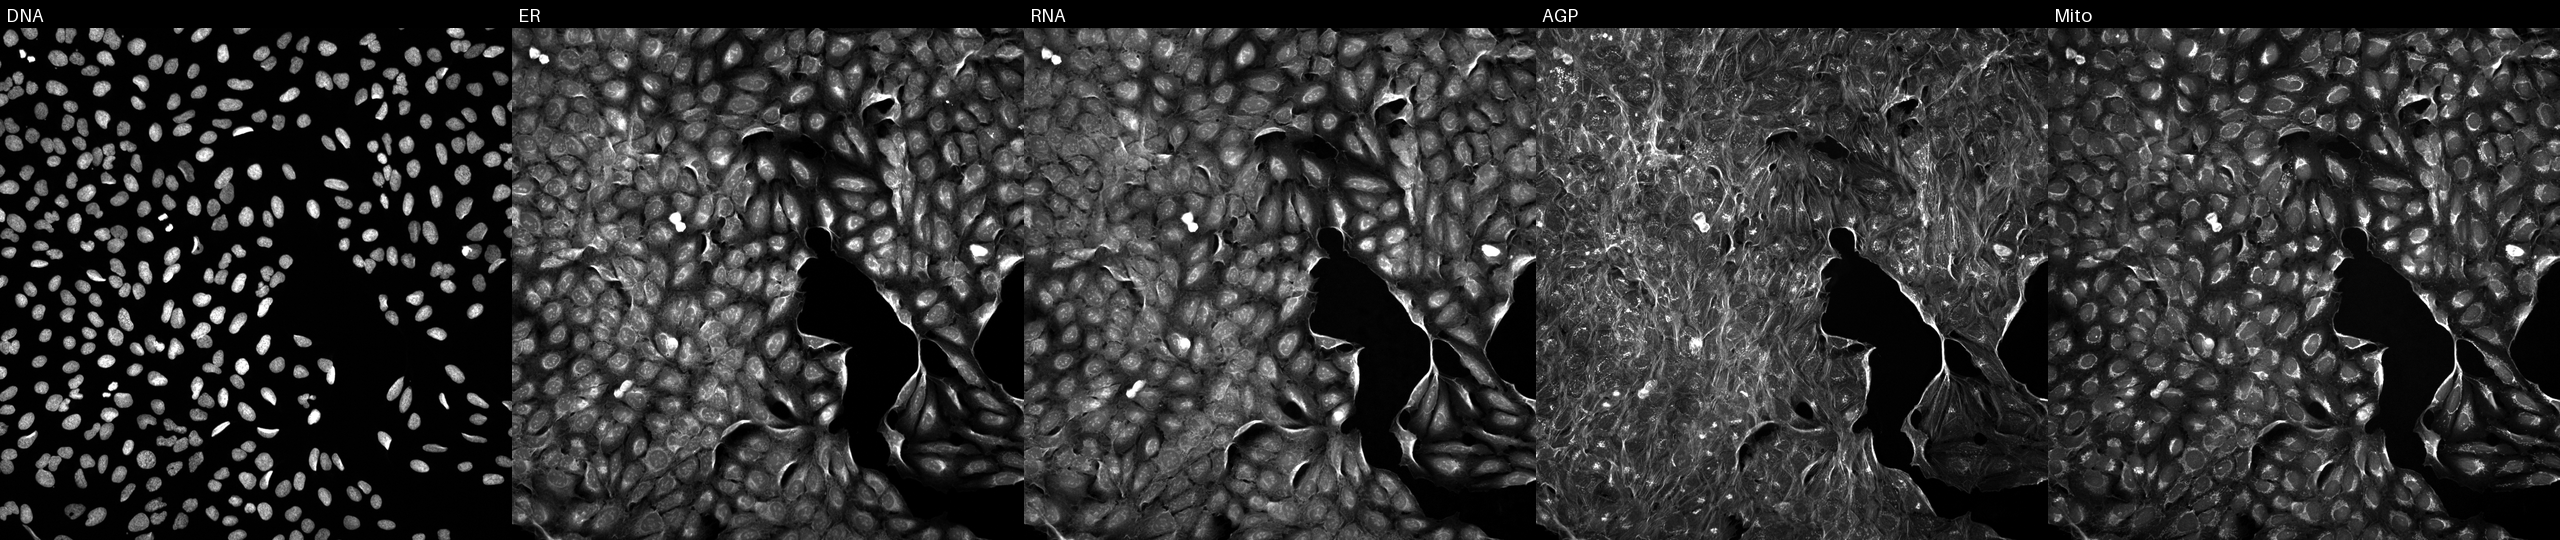
The five panels, left to right, show DNA (nuclei); ER (endoplasmic reticulum); RNA (nucleoli and cytoplasmic RNA); AGP (actin cytoskeleton, Golgi, and plasma membrane); Mito (mitochondria). U2OS osteosarcoma cells perturbed with a small-molecule compound (InChIKey TYNLGDBUJLVSMA-UHFFFAOYSA-N) [SMILES: CC(=O)Oc1cccc2c1C(=O)c1c(OC(C)=O)cc(C(=O)O)cc1C2=O] (JUMP id JCP2022_087562). Cell Painting assay, JUMP-CP dataset.